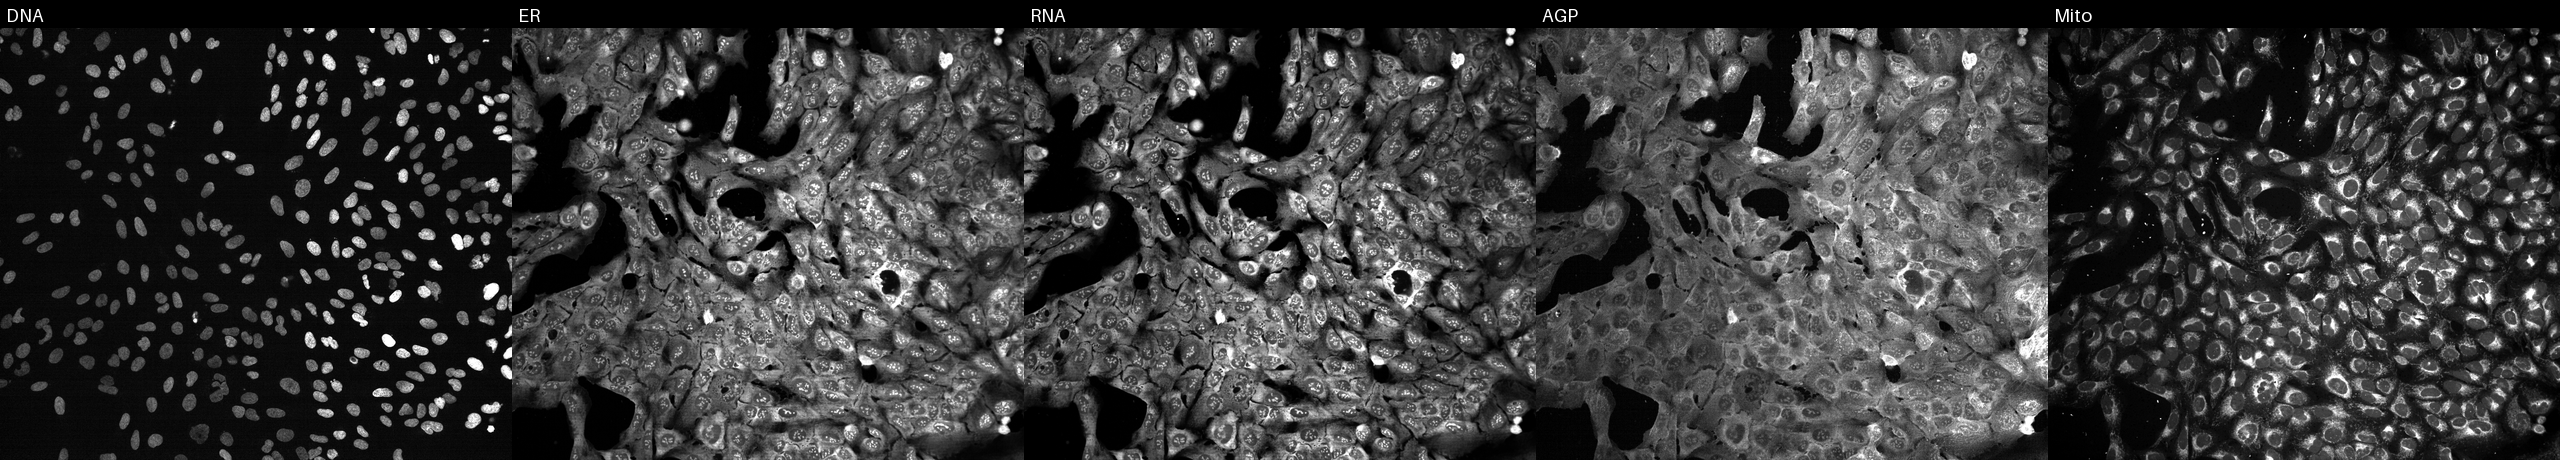
Channels (left→right): DNA, ER, RNA, AGP, and Mito. U2OS osteosarcoma cells CRISPR-edited to disrupt ACTN1 (JUMP id JCP2022_800152). Cell Painting assay, JUMP-CP dataset.